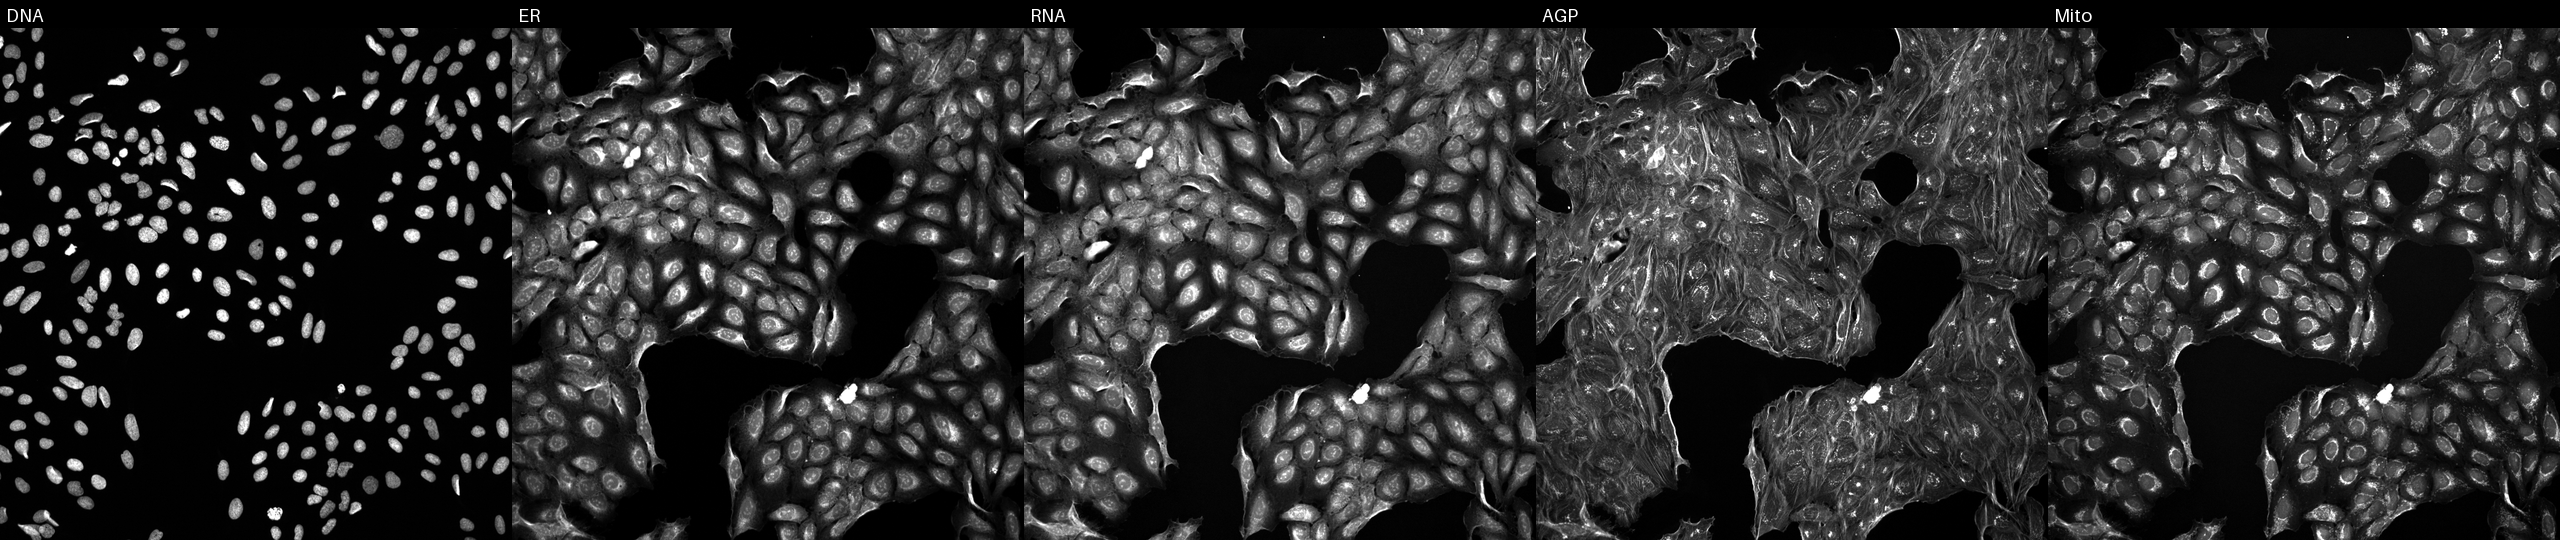
This image strip shows the five Cell Painting channels for a single field of U2OS cells treated with a small-molecule compound (InChIKey PMXMIIMHBWHSKN-UHFFFAOYSA-N). From left to right: DNA, ER, RNA, AGP, and Mito. Source 5, plate ACPJUM012, well F04.